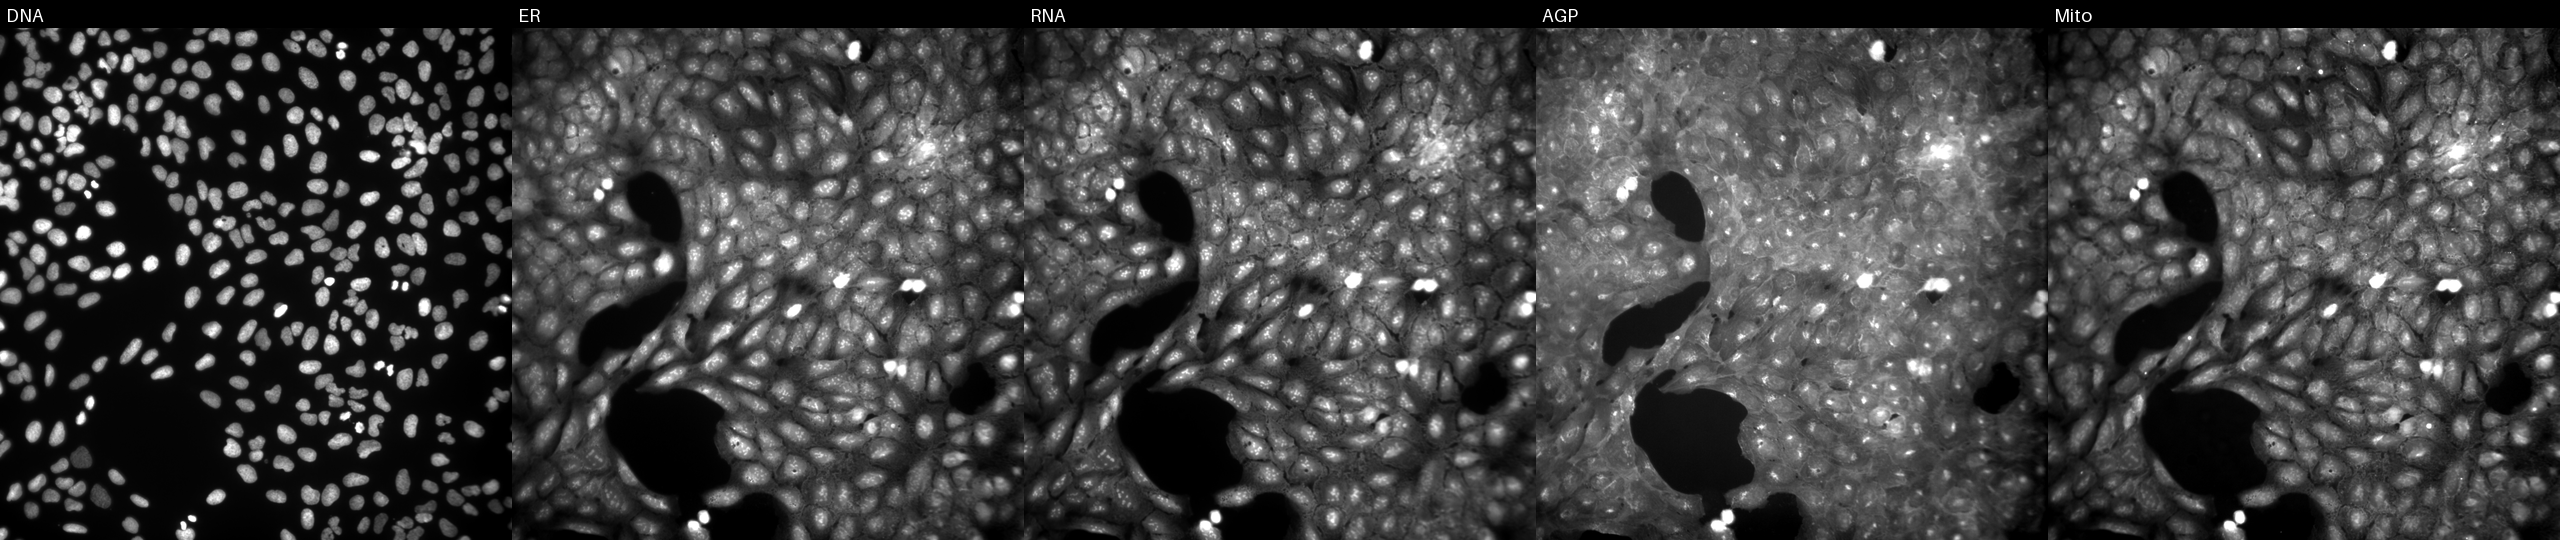
U2OS cells, Cell Painting assay, exposed to a small-molecule compound. Panels show, left to right, DNA (nuclei); ER (endoplasmic reticulum); RNA (nucleoli and cytoplasmic RNA); AGP (actin cytoskeleton, Golgi, and plasma membrane); Mito (mitochondria). Each panel is percentile-stretched 16-bit fluorescence.